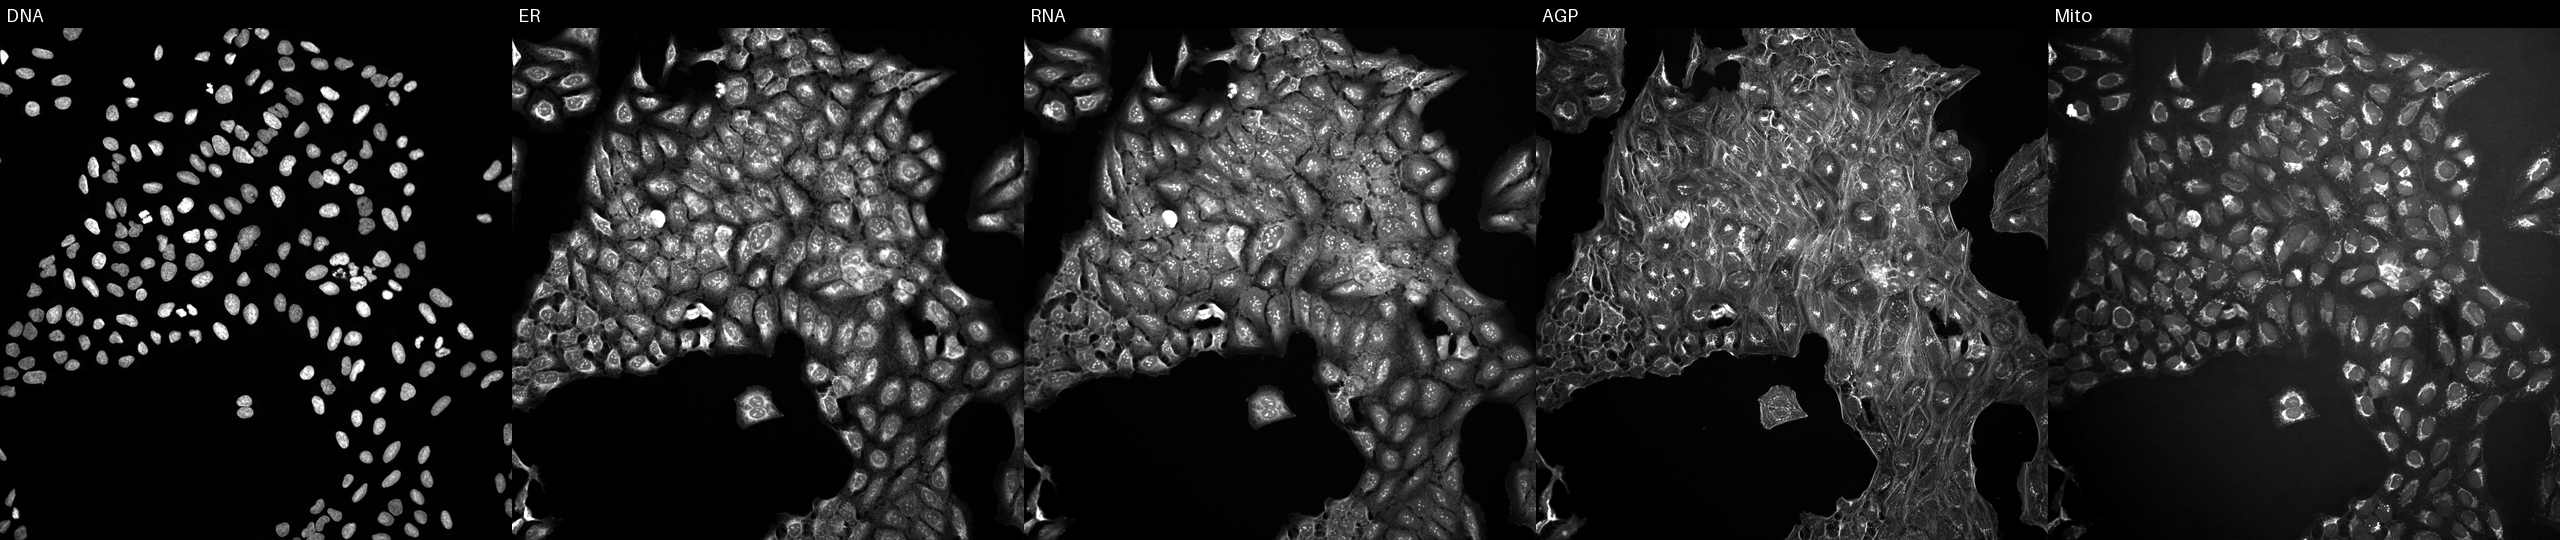
High-content fluorescence microscopy (Cell Painting). Cell line: U2OS. Perturbation: perturbed with a small-molecule compound (InChIKey WGHOWGDZGJLRBY-UHFFFAOYSA-N) (JUMP id JCP2022_098563). Channels (left→right): Hoechst 33342, concanavalin A, SYTO 14, phalloidin and WGA, MitoTracker. Source 10, plate Dest210531-152324, well E20.